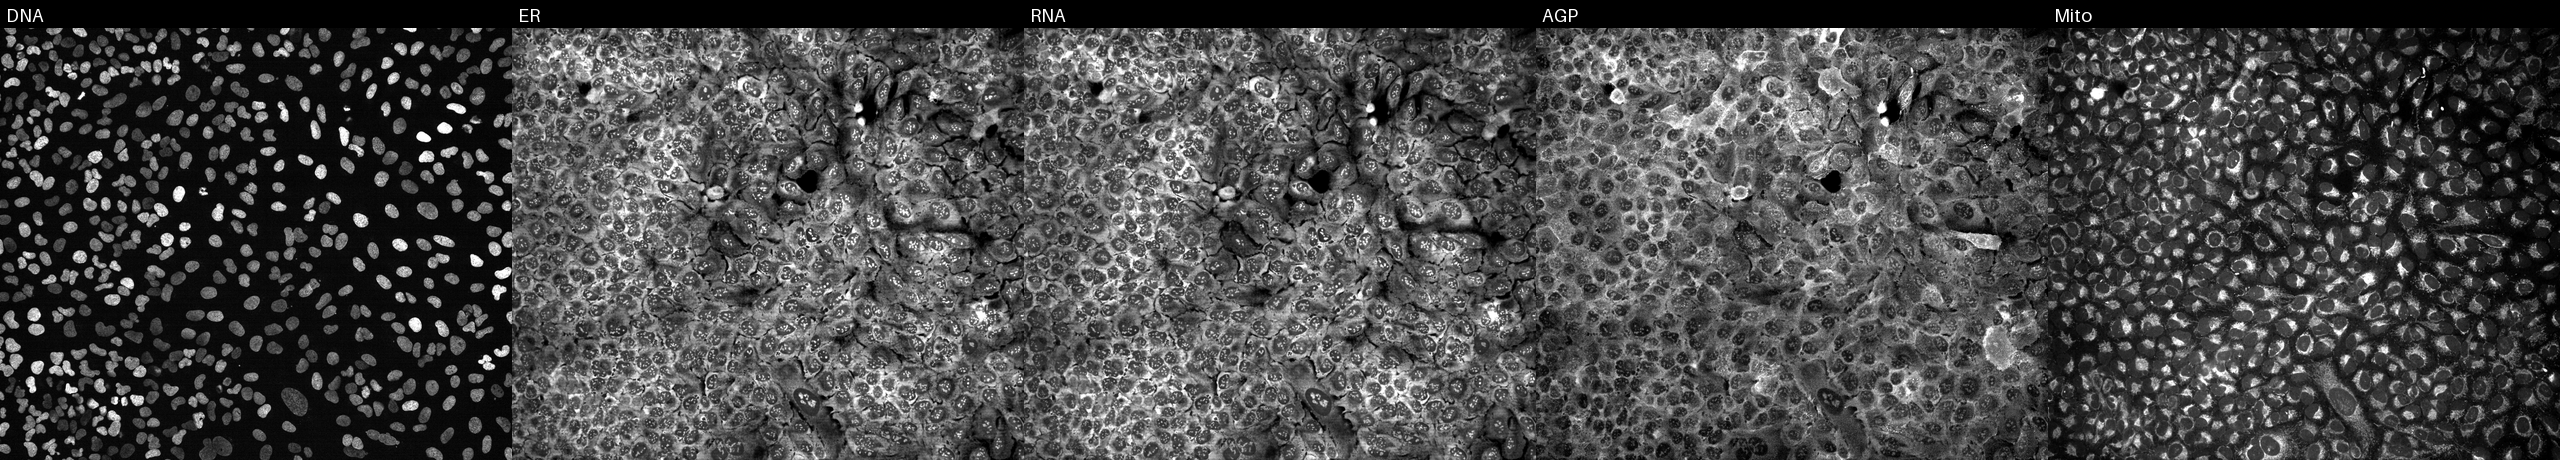
This image strip shows the five Cell Painting channels for a single field of U2OS cells following CRISPR knockout of RAB21 (JUMP id JCP2022_805750). The five panels, left to right, show DNA, ER, RNA, AGP, and Mito.